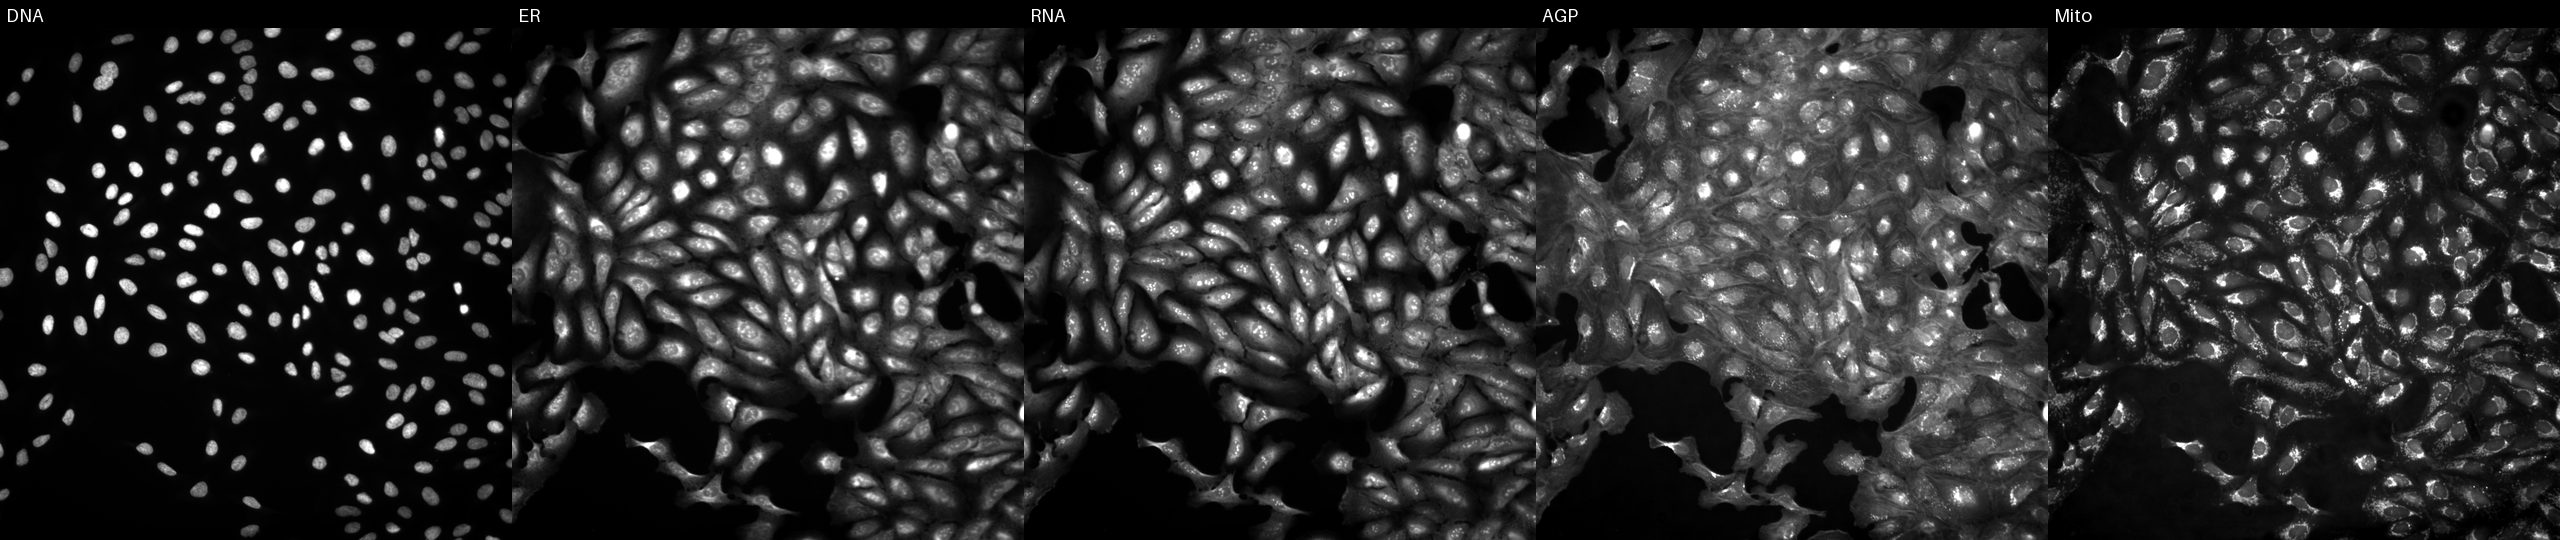
Channels (left→right): DNA (nuclei); ER (endoplasmic reticulum); RNA (nucleoli and cytoplasmic RNA); AGP (actin cytoskeleton, Golgi, and plasma membrane); Mito (mitochondria). U2OS osteosarcoma cells untreated (empty-well control) (JUMP id JCP2022_999999). Cell Painting assay, JUMP-CP dataset.